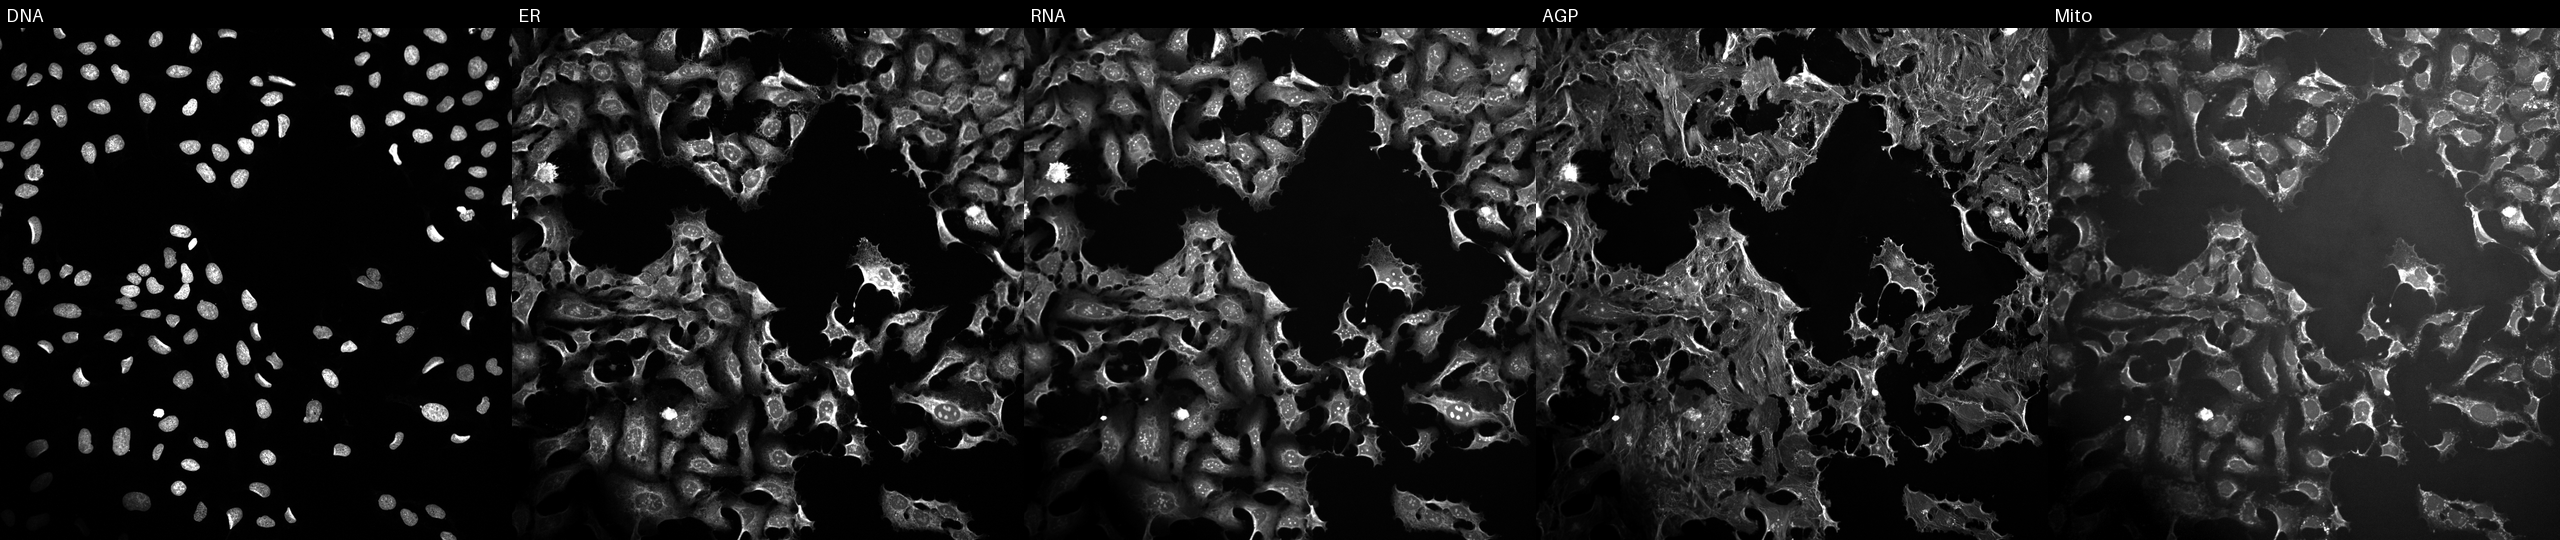
Five-channel Cell Painting image of U2OS cells exposed to the positive-control compound FK-866 (JUMP id JCP2022_046054). Channels (left→right): DNA (nuclei); ER (endoplasmic reticulum); RNA (nucleoli and cytoplasmic RNA); AGP (actin cytoskeleton, Golgi, and plasma membrane); Mito (mitochondria).